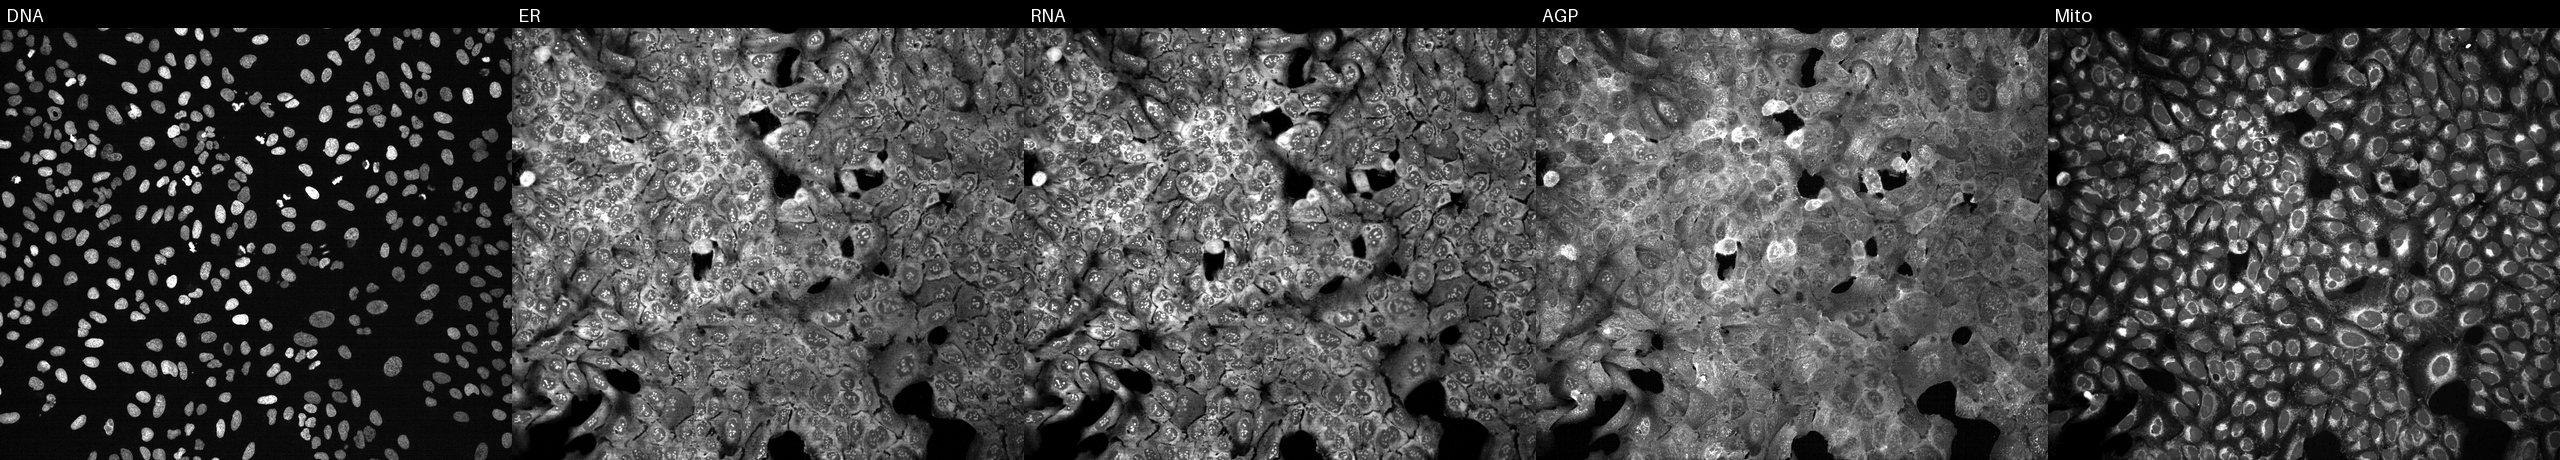
The five panels, left to right, show Hoechst 33342, concanavalin A, SYTO 14, phalloidin and WGA, MitoTracker. U2OS osteosarcoma cells CRISPR-edited to disrupt ACOX3 (JUMP id JCP2022_800127). Cell Painting assay, JUMP-CP dataset.